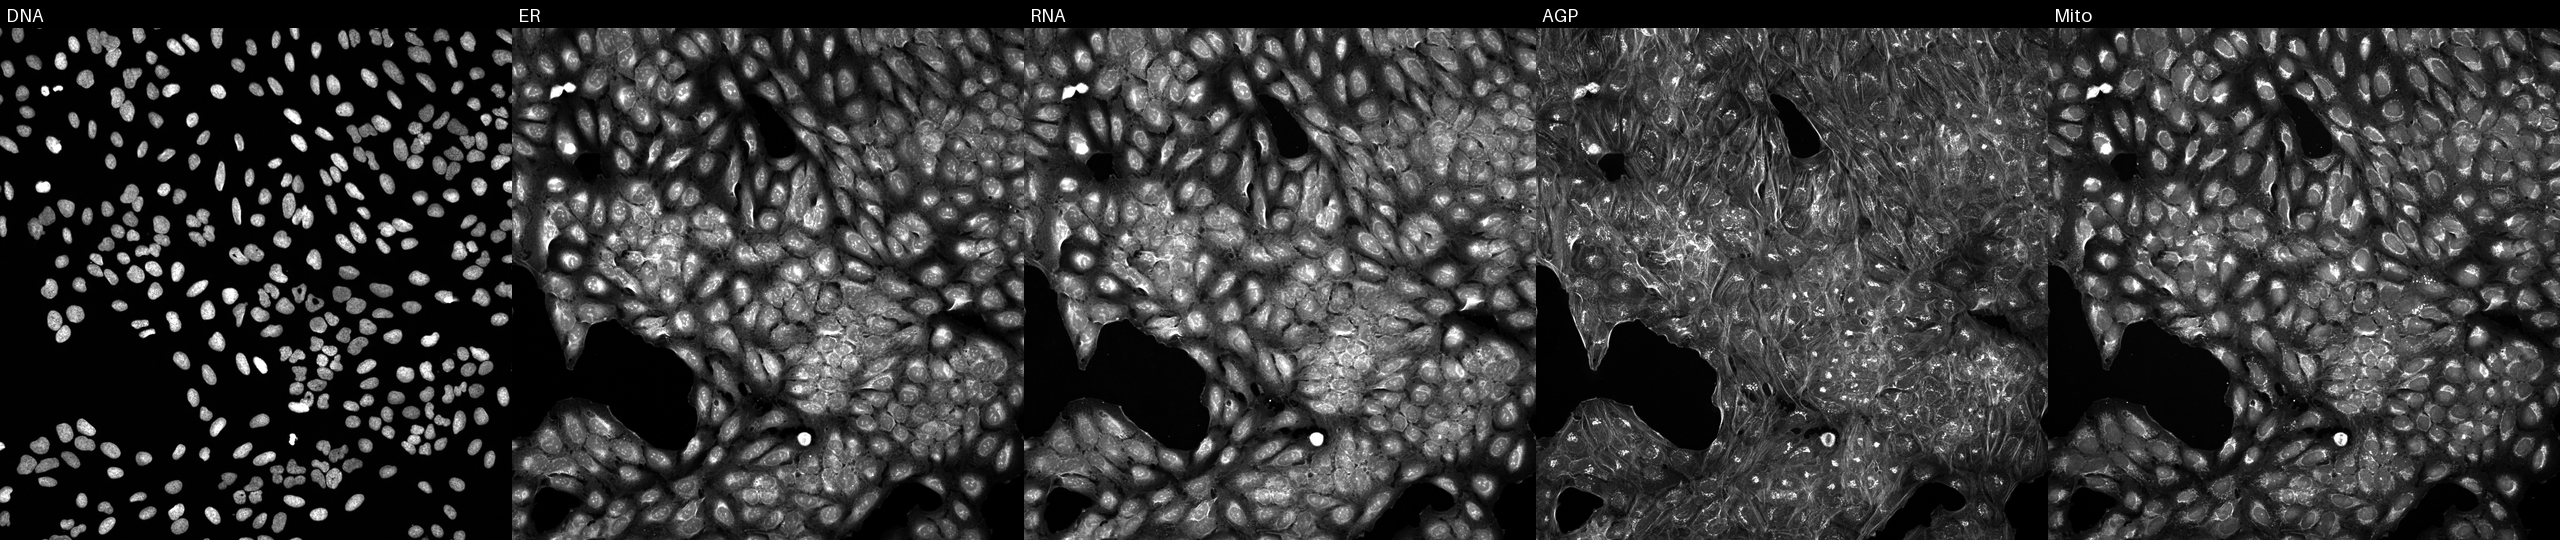
This image strip shows the five Cell Painting channels for a single field of U2OS cells exposed to a small-molecule compound (JUMP id JCP2022_020102). Channels (left→right): Hoechst 33342, concanavalin A, SYTO 14, phalloidin and WGA, MitoTracker.